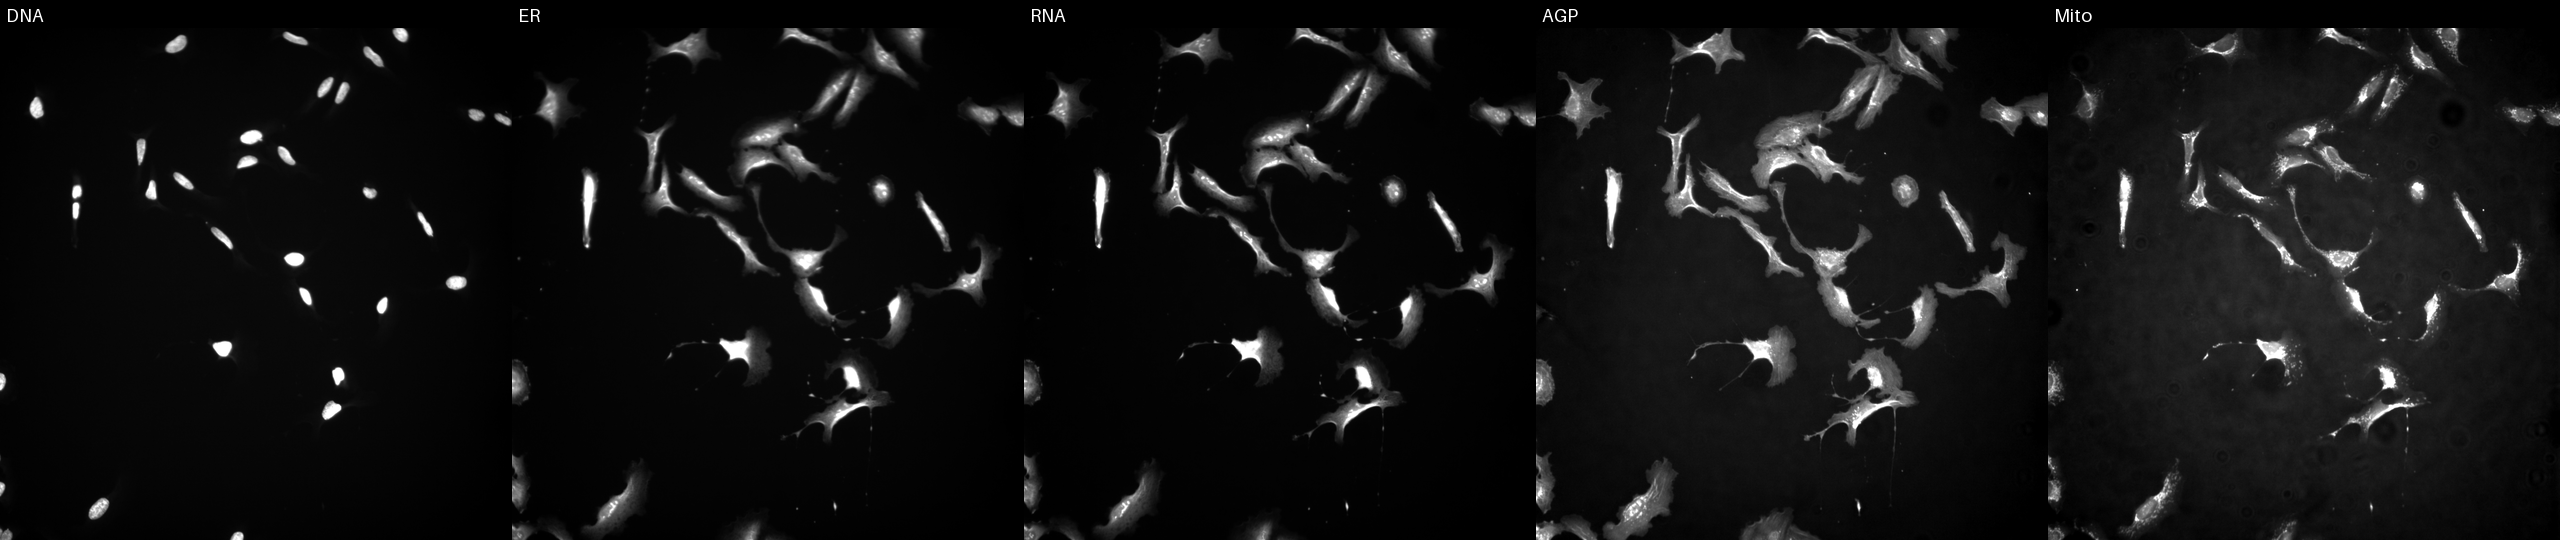
From left to right: DNA (nuclei); ER (endoplasmic reticulum); RNA (nucleoli and cytoplasmic RNA); AGP (actin cytoskeleton, Golgi, and plasma membrane); Mito (mitochondria). U2OS osteosarcoma cells with MECOM overexpressed (ORF) (JUMP id JCP2022_910076). Cell Painting assay, JUMP-CP dataset. Source 4, plate BR00117035, well P04.